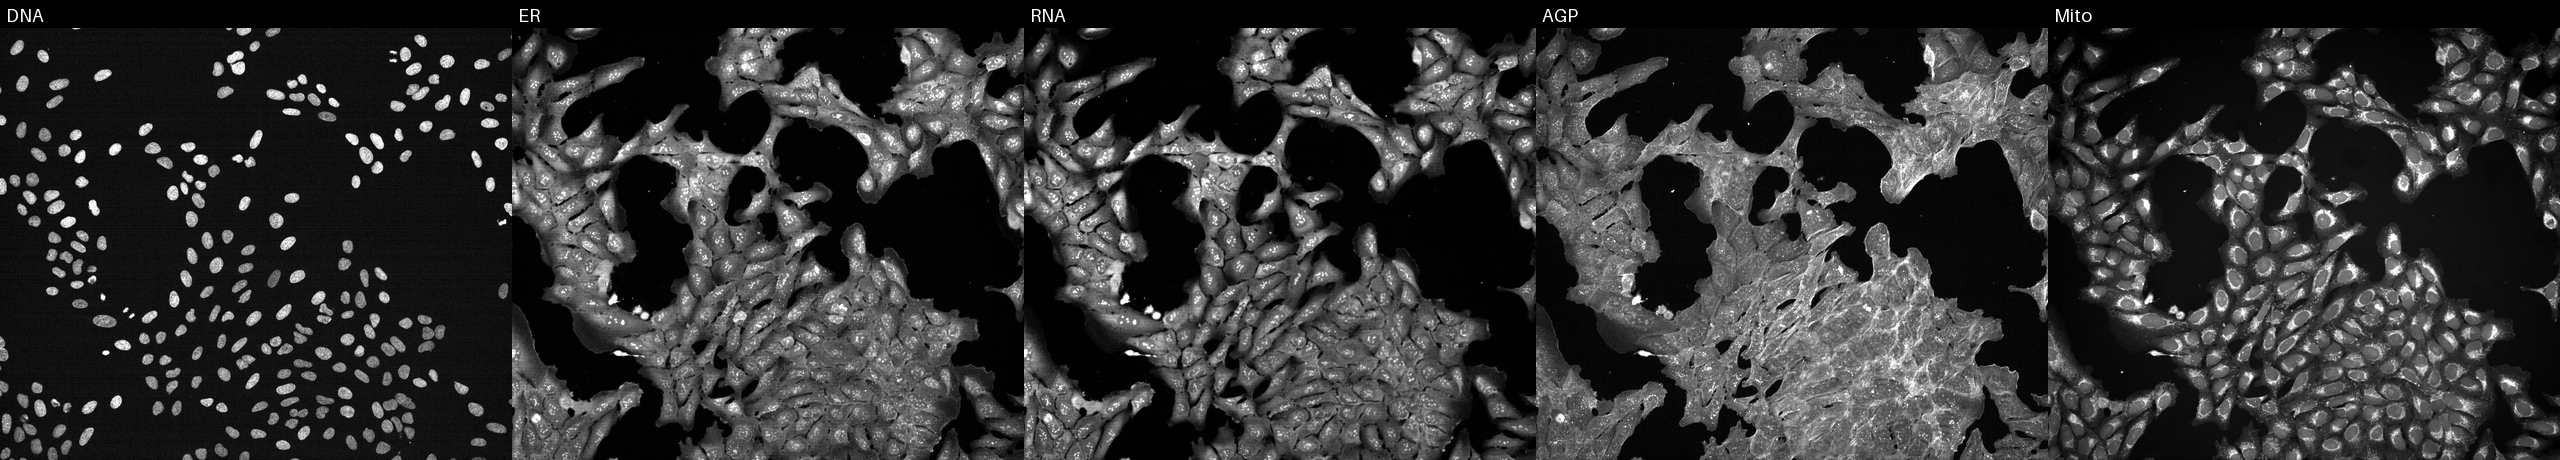
High-content fluorescence microscopy (Cell Painting). Cell line: U2OS. Perturbation: perturbed with a small-molecule compound (InChIKey CKTSBUTUHBMZGZ-UHFFFAOYSA-N) (JUMP id JCP2022_011759). Panels show, left to right, DNA (nuclei); ER (endoplasmic reticulum); RNA (nucleoli and cytoplasmic RNA); AGP (actin cytoskeleton, Golgi, and plasma membrane); Mito (mitochondria).